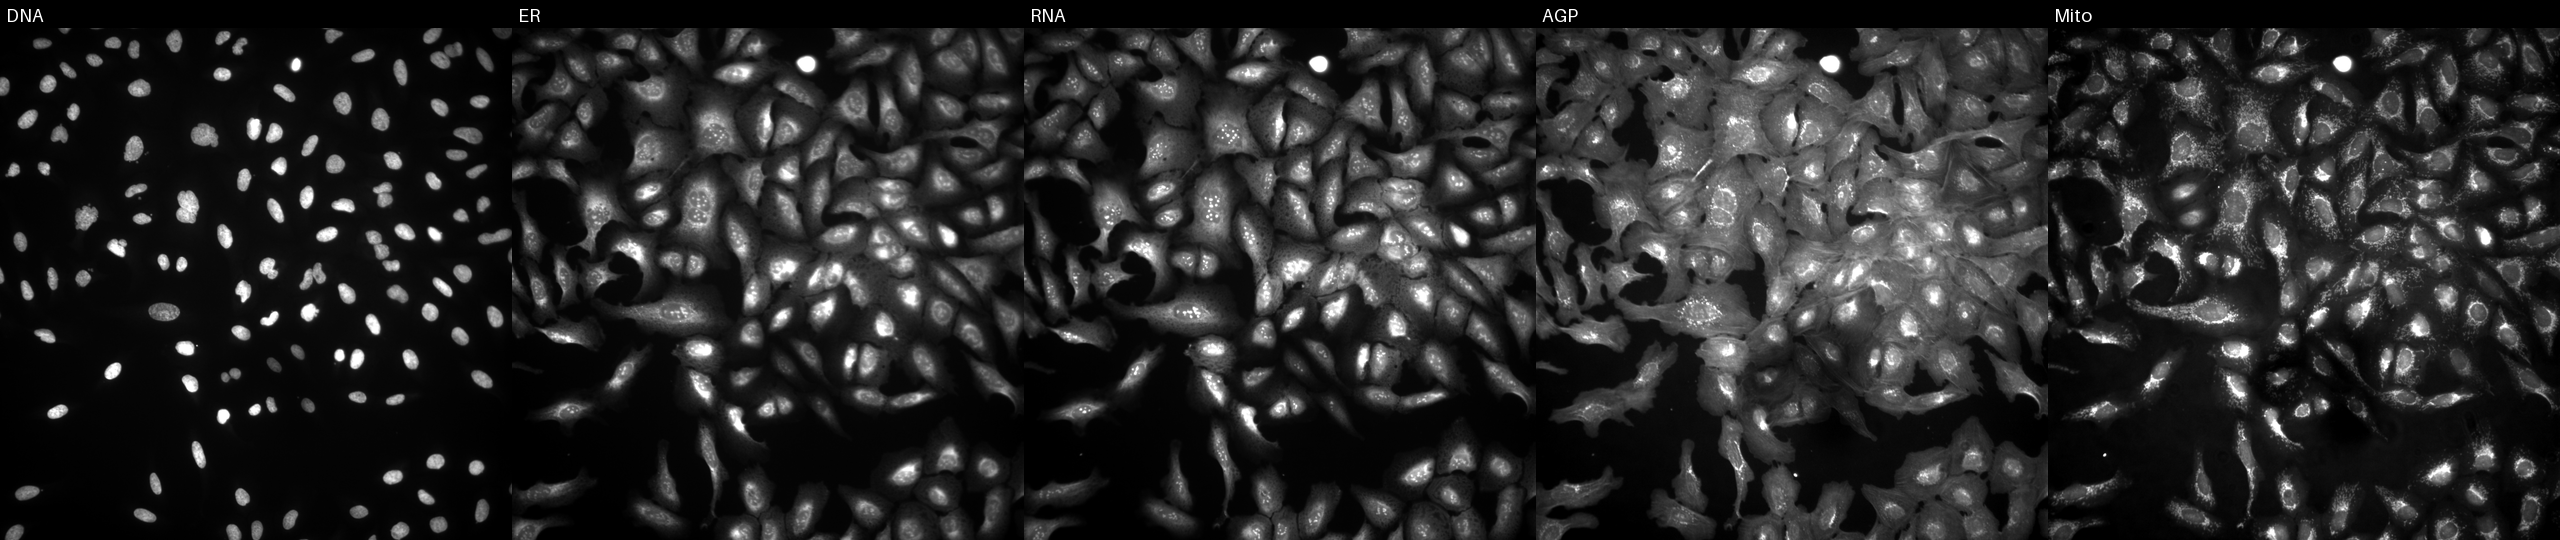
U2OS cells, Cell Painting assay, with SCYL3 overexpressed (ORF) (JUMP id JCP2022_908137). Panels show, left to right, DNA, ER, RNA, AGP, and Mito. Each panel is percentile-stretched 16-bit fluorescence. Source 4, plate BR00124790, well F21.